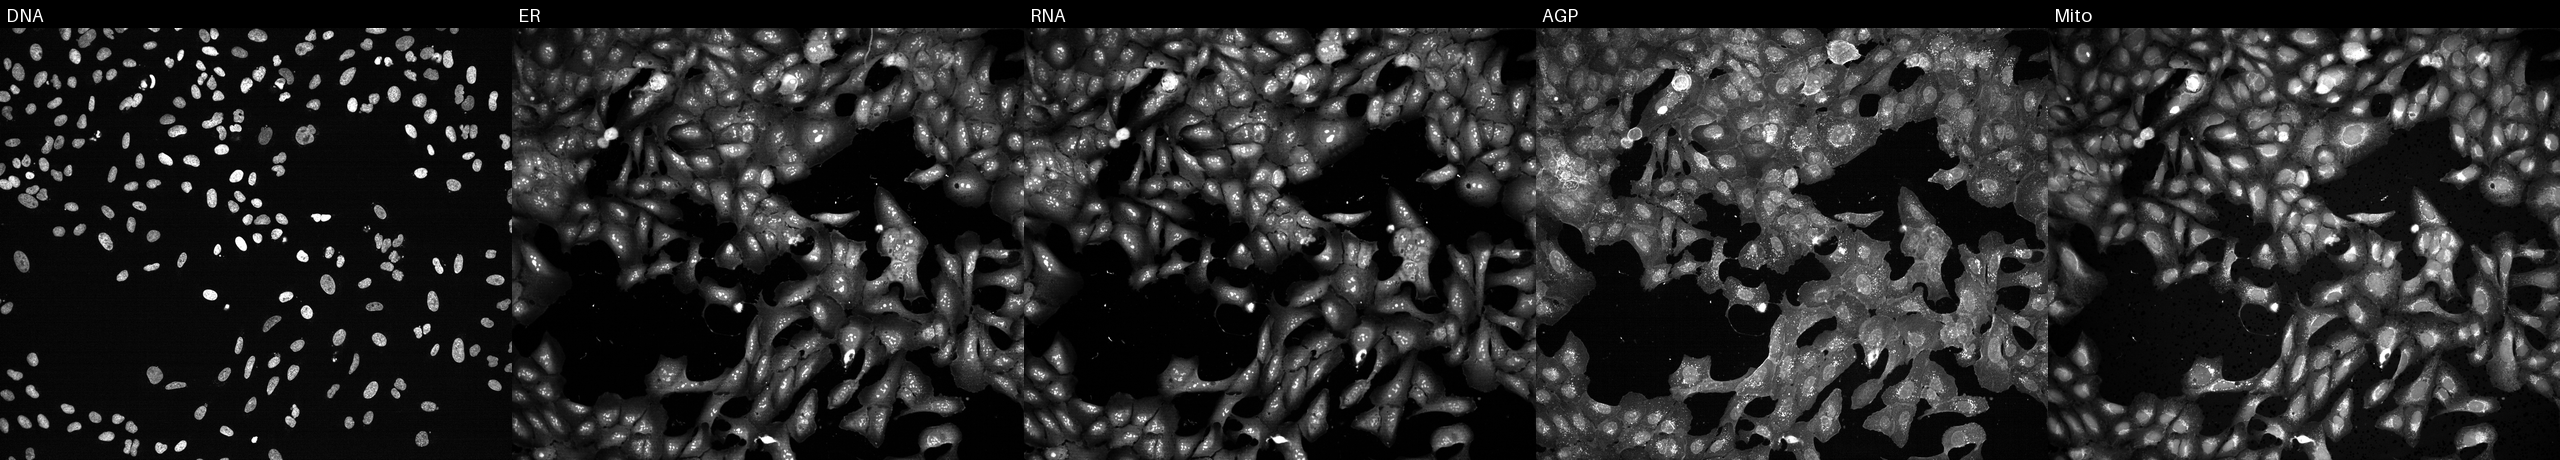
This image strip shows the five Cell Painting channels for a single field of U2OS cells CRISPR-edited to disrupt B3GALT4 (JUMP id JCP2022_800775). The five panels, left to right, show DNA, ER, RNA, AGP, and Mito.